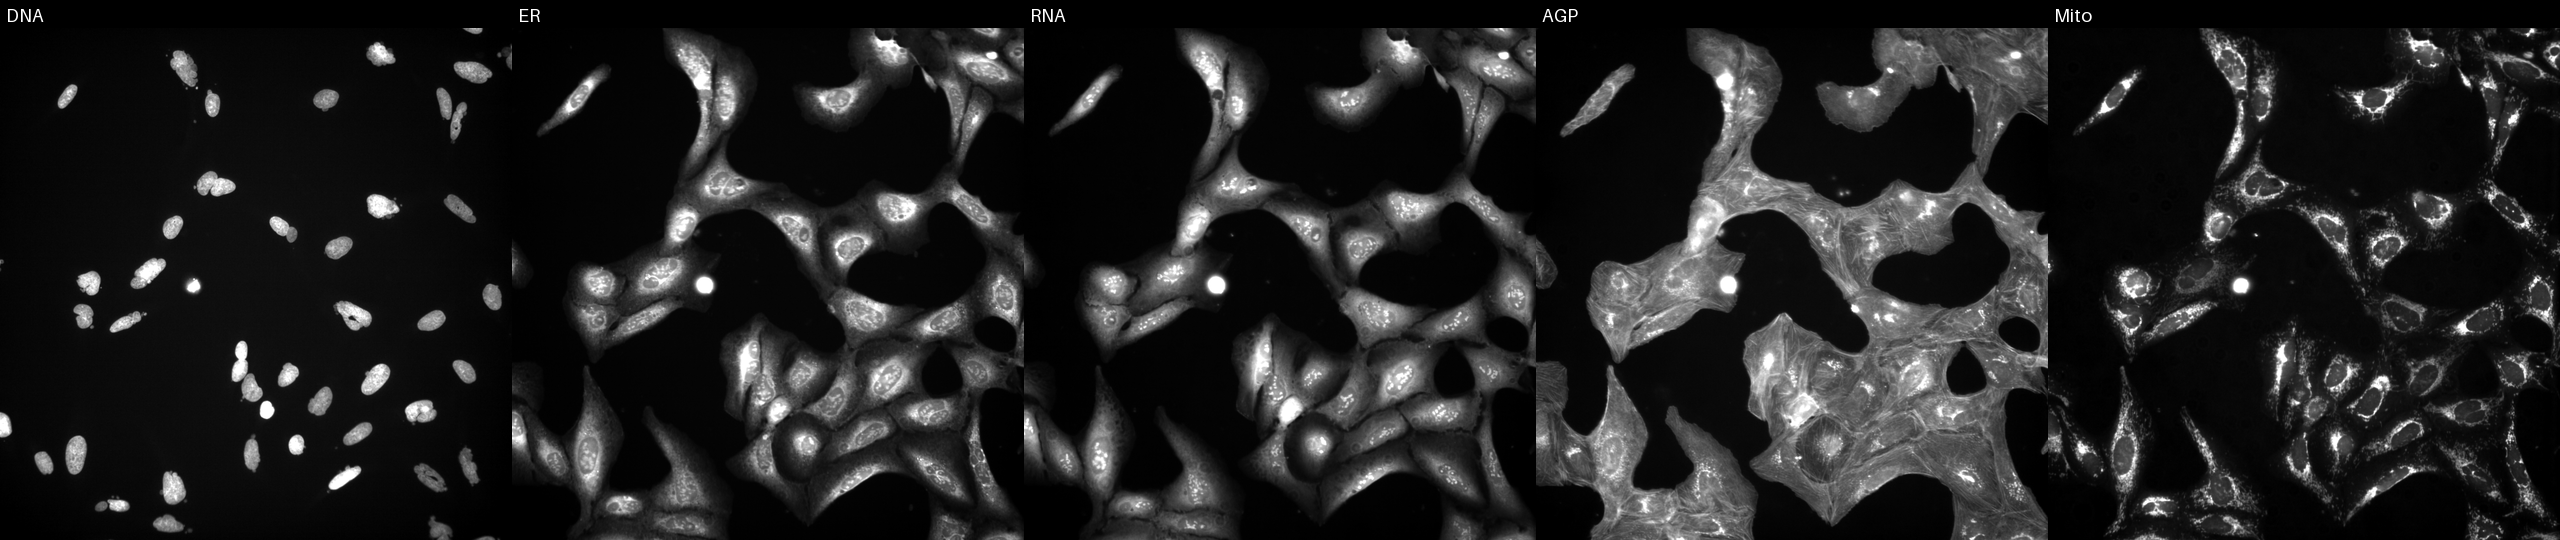
From left to right: DNA, ER, RNA, AGP, and Mito. U2OS osteosarcoma cells perturbed with a small-molecule compound (InChIKey KRBSMMVJJVHVCB-UHFFFAOYSA-N). Cell Painting assay, JUMP-CP dataset. Source 3, plate JCPQC051, well J14.